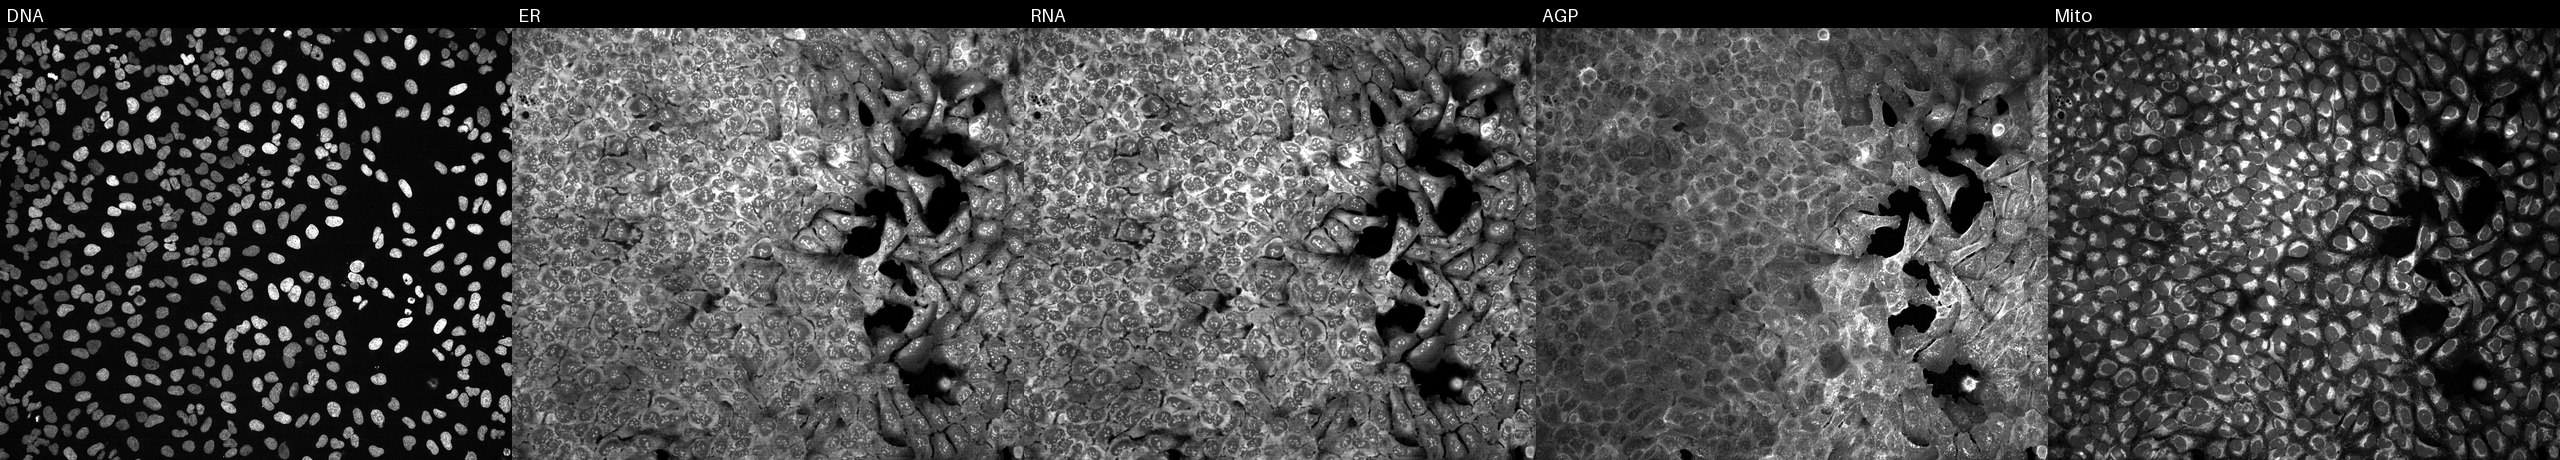
U2OS cells, Cell Painting assay, with ZIC5 knocked out by CRISPR (JUMP id JCP2022_807799). The five panels, left to right, show DNA (nuclei); ER (endoplasmic reticulum); RNA (nucleoli and cytoplasmic RNA); AGP (actin cytoskeleton, Golgi, and plasma membrane); Mito (mitochondria). Each panel is percentile-stretched 16-bit fluorescence. Source 13, plate CP-CC9-R6-19, well L10.